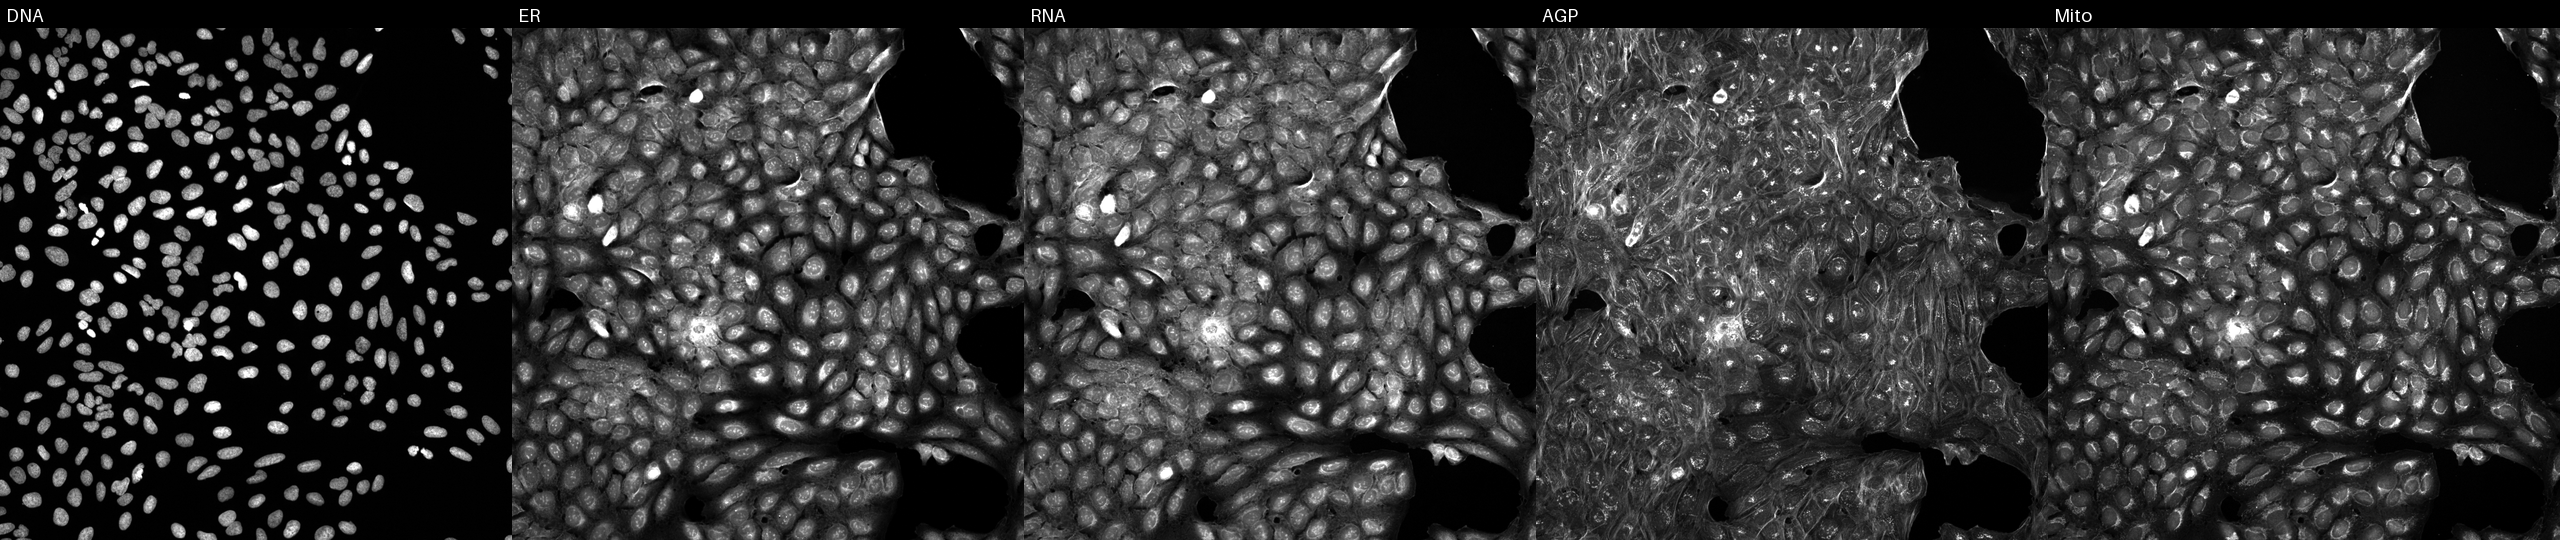
High-content fluorescence microscopy (Cell Painting). Cell line: U2OS. Perturbation: treated with a small-molecule compound [SMILES: CCOc1ncccc1CNC1CCN(Cc2ccccn2)CC1C]. Channels (left→right): Hoechst 33342, concanavalin A, SYTO 14, phalloidin and WGA, MitoTracker. Source 5, plate APTJUM106, well E22.